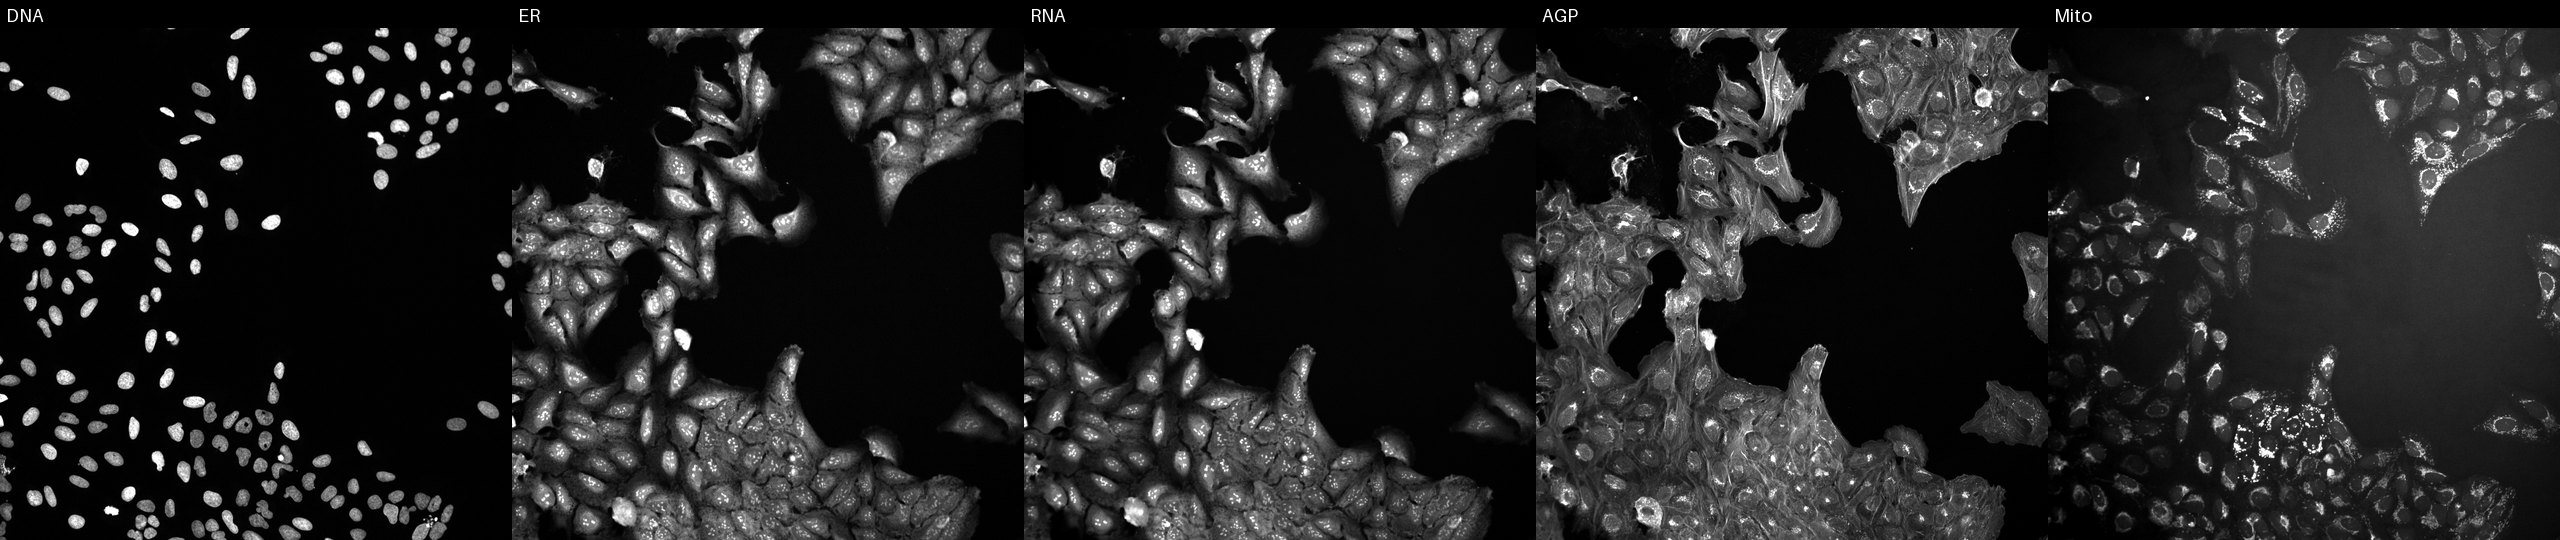
This image strip shows the five Cell Painting channels for a single field of U2OS cells exposed to a small-molecule compound (InChIKey LSGSZXICWRRURB-UHFFFAOYSA-N) (JUMP id JCP2022_051427). Channels (left→right): DNA (nuclei); ER (endoplasmic reticulum); RNA (nucleoli and cytoplasmic RNA); AGP (actin cytoskeleton, Golgi, and plasma membrane); Mito (mitochondria).